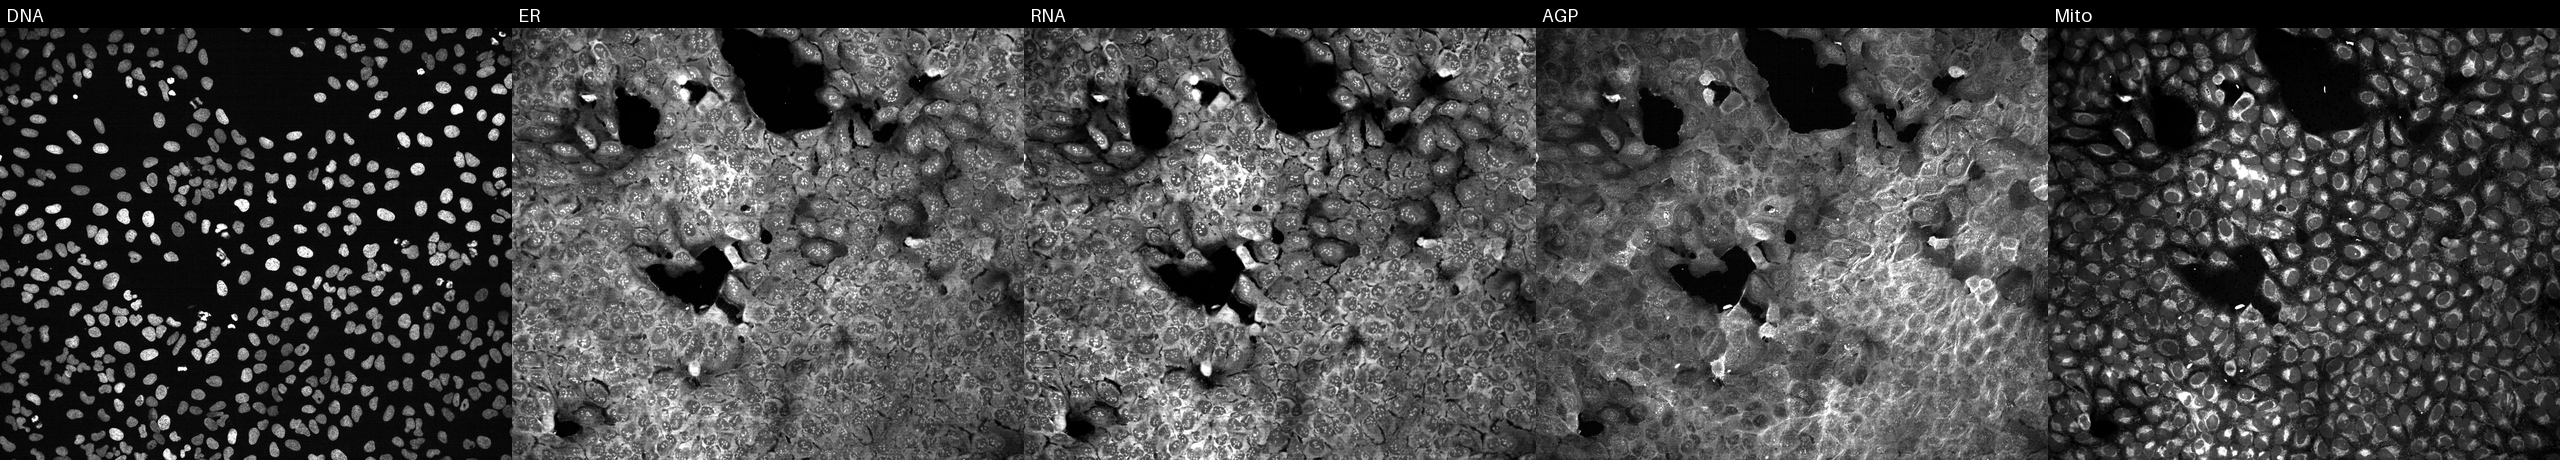
Five-channel Cell Painting image of U2OS cells with no CRISPR guide (negative control) (JUMP id JCP2022_800001). The five panels, left to right, show DNA, ER, RNA, AGP, and Mito.